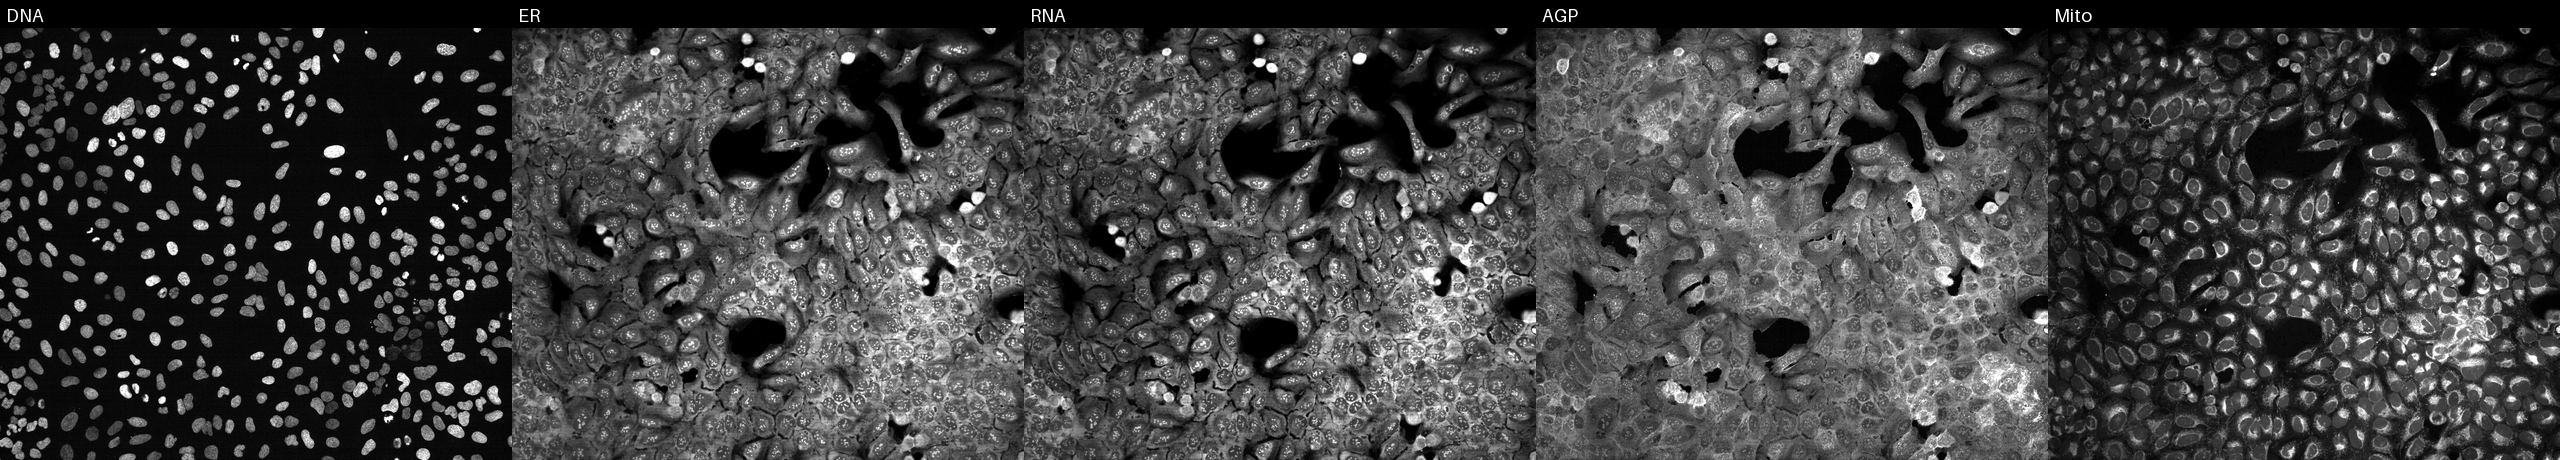
JUMP Cell Painting — CRISPR plate. U2OS cells with PCMTD2 knocked out by CRISPR. From left to right: DNA (nuclei); ER (endoplasmic reticulum); RNA (nucleoli and cytoplasmic RNA); AGP (actin cytoskeleton, Golgi, and plasma membrane); Mito (mitochondria). Source 13, plate CP-CC9-R3-02, well L05.